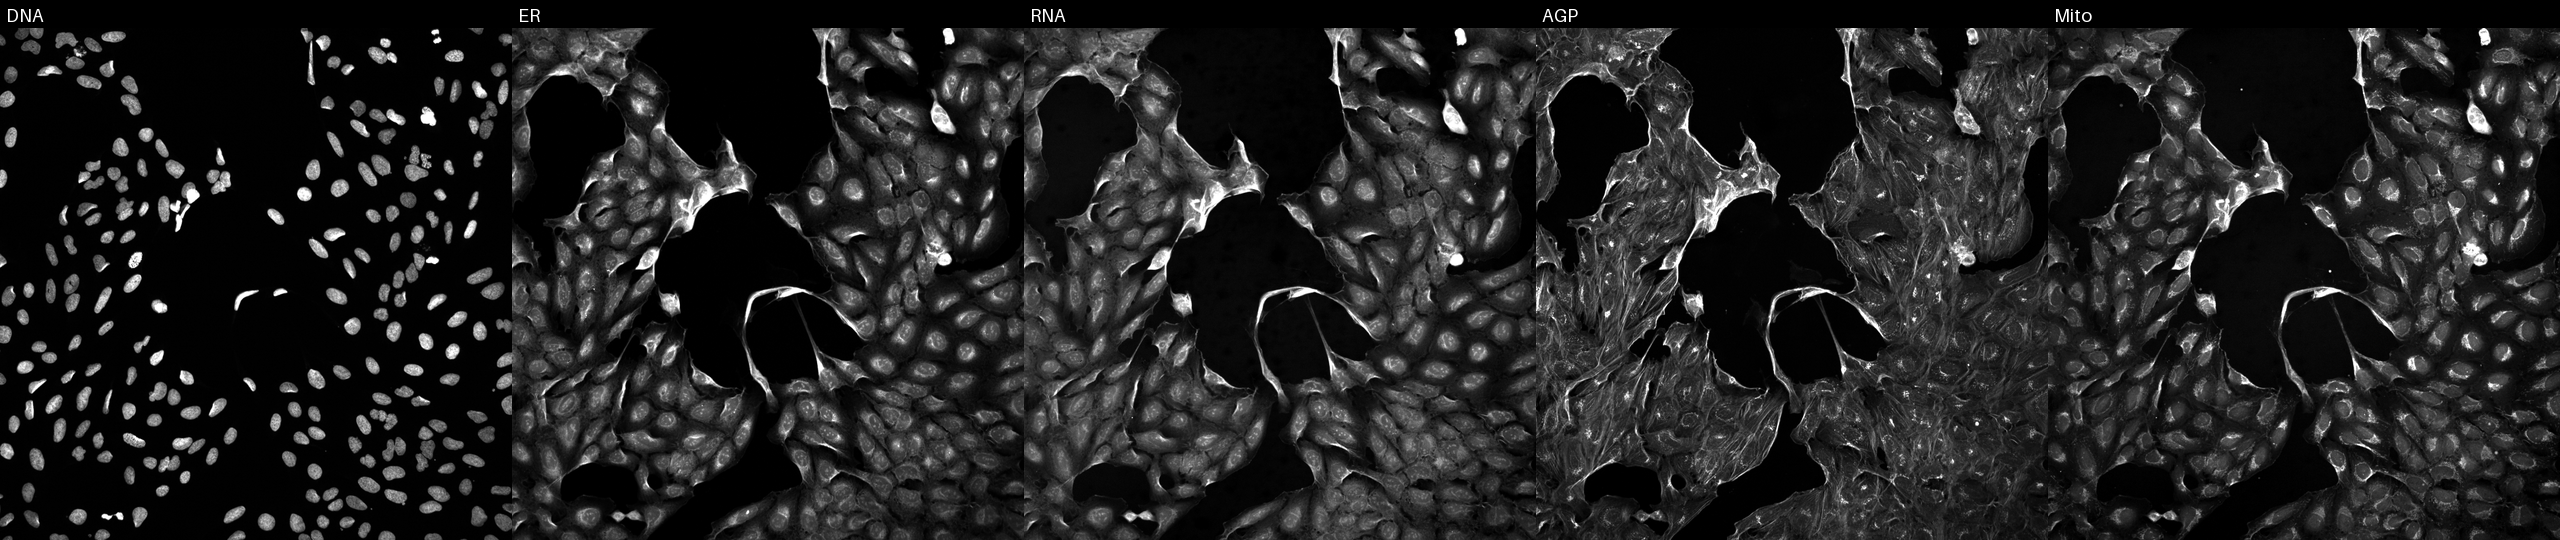
Five-channel Cell Painting image of U2OS cells exposed to a small-molecule compound (InChIKey JDVVGAQPNNXQDW-UHFFFAOYSA-N). Channels (left→right): Hoechst 33342, concanavalin A, SYTO 14, phalloidin and WGA, MitoTracker. Source 5, plate ACPJUM051, well N21.